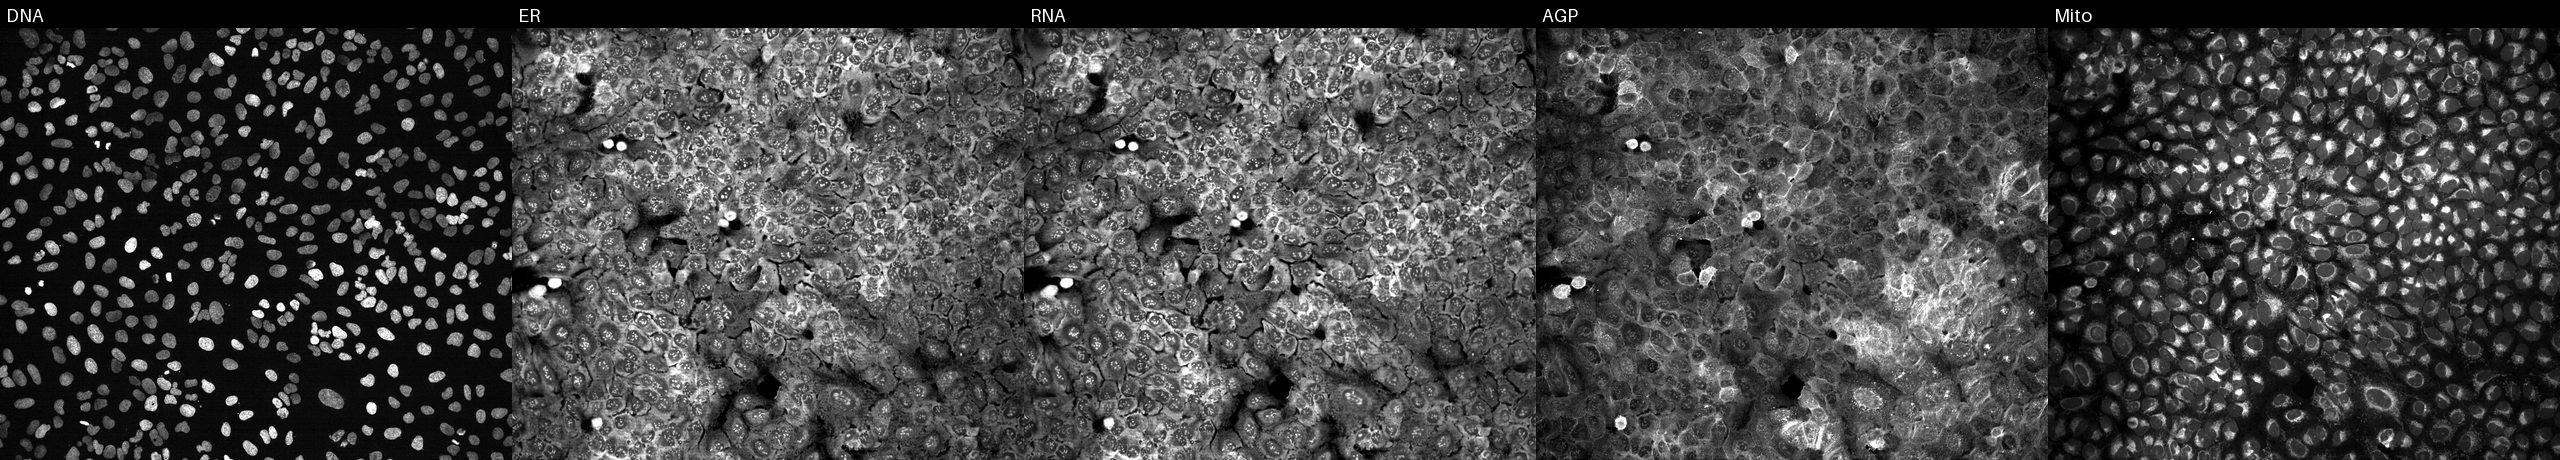
The five panels, left to right, show DNA, ER, RNA, AGP, and Mito. U2OS osteosarcoma cells following CRISPR knockout of PRMT3 (JUMP id JCP2022_805548). Cell Painting assay, JUMP-CP dataset.